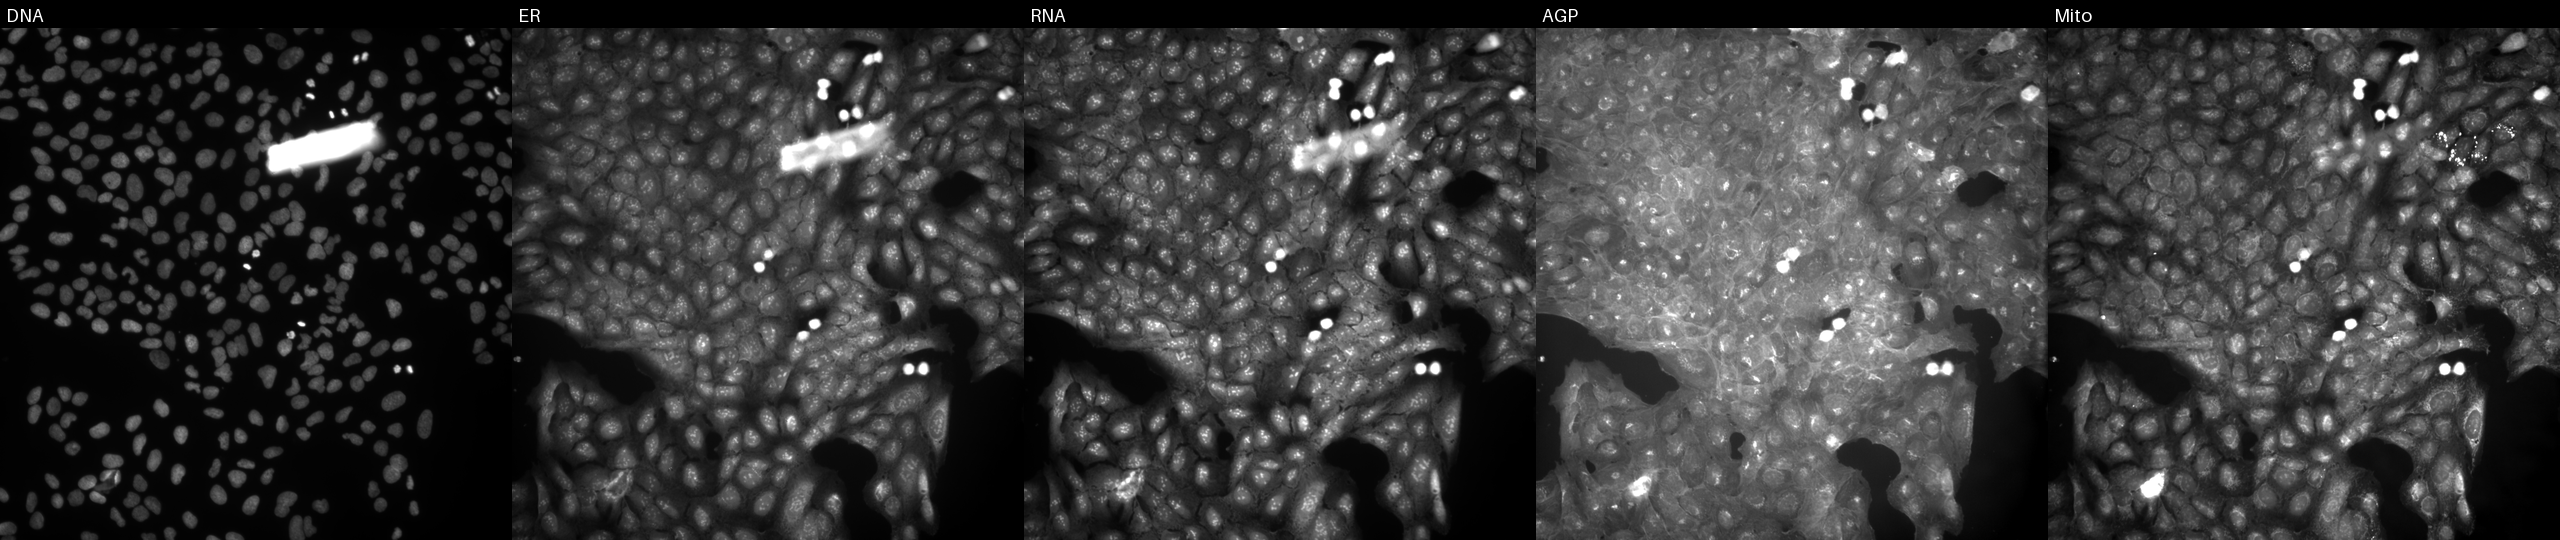
This image strip shows the five Cell Painting channels for a single field of U2OS cells treated with a small-molecule compound. Panels show, left to right, DNA, ER, RNA, AGP, and Mito.